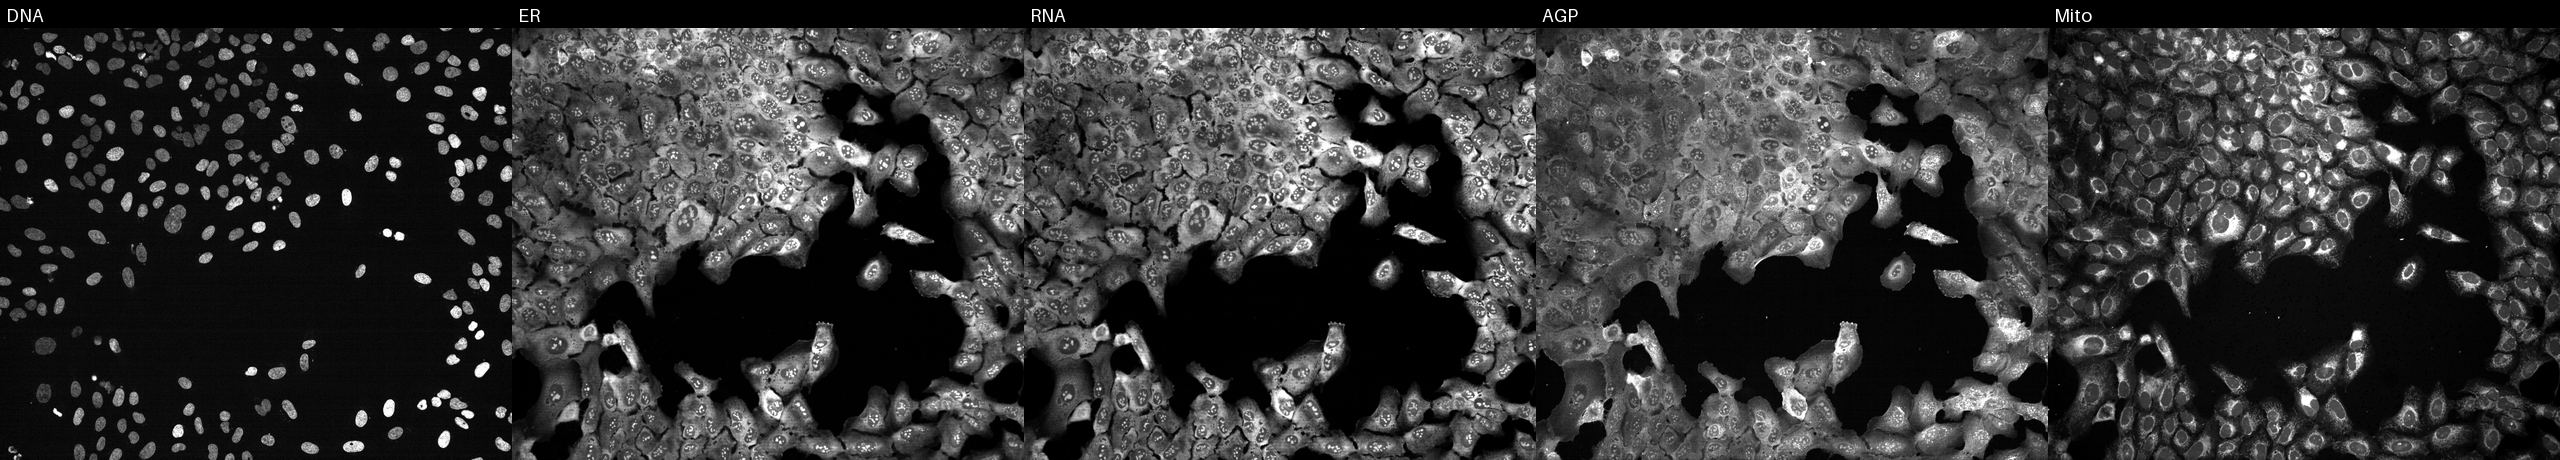
High-content fluorescence microscopy (Cell Painting). Cell line: U2OS. Perturbation: following CRISPR knockout of EIF3F. From left to right: DNA, ER, RNA, AGP, and Mito.